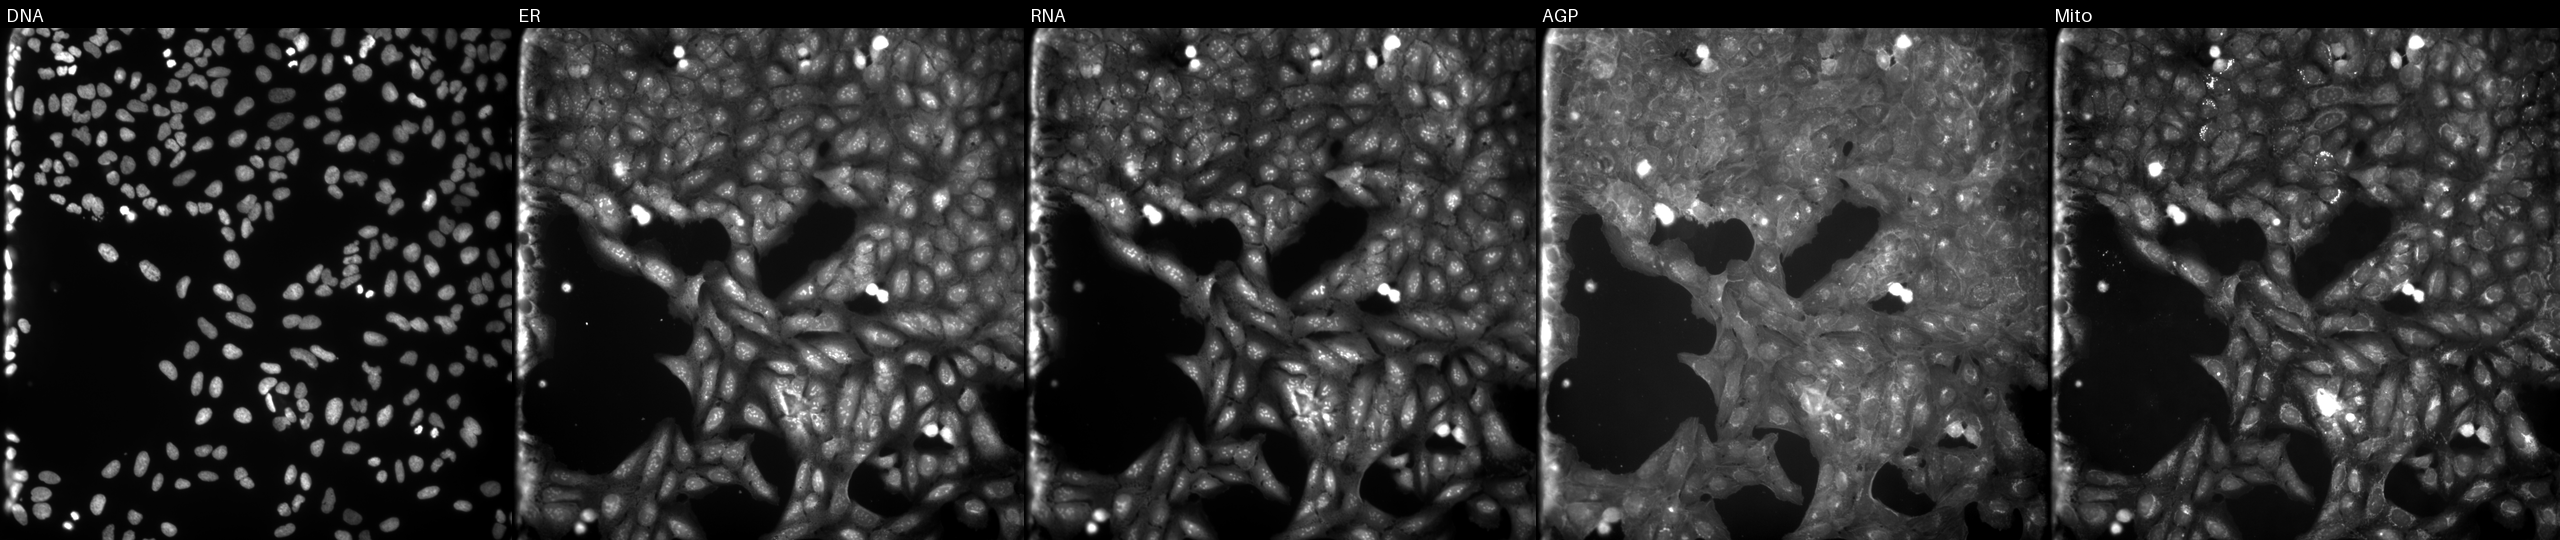
Panels show, left to right, DNA (nuclei); ER (endoplasmic reticulum); RNA (nucleoli and cytoplasmic RNA); AGP (actin cytoskeleton, Golgi, and plasma membrane); Mito (mitochondria). U2OS osteosarcoma cells treated with a small-molecule compound [SMILES: Cc1ccc(NC(=O)C(=O)NCCCN2CCOCC2)c(C)c1] (JUMP id JCP2022_016347). Cell Painting assay, JUMP-CP dataset. Source 9, plate GR00003381, well N09.